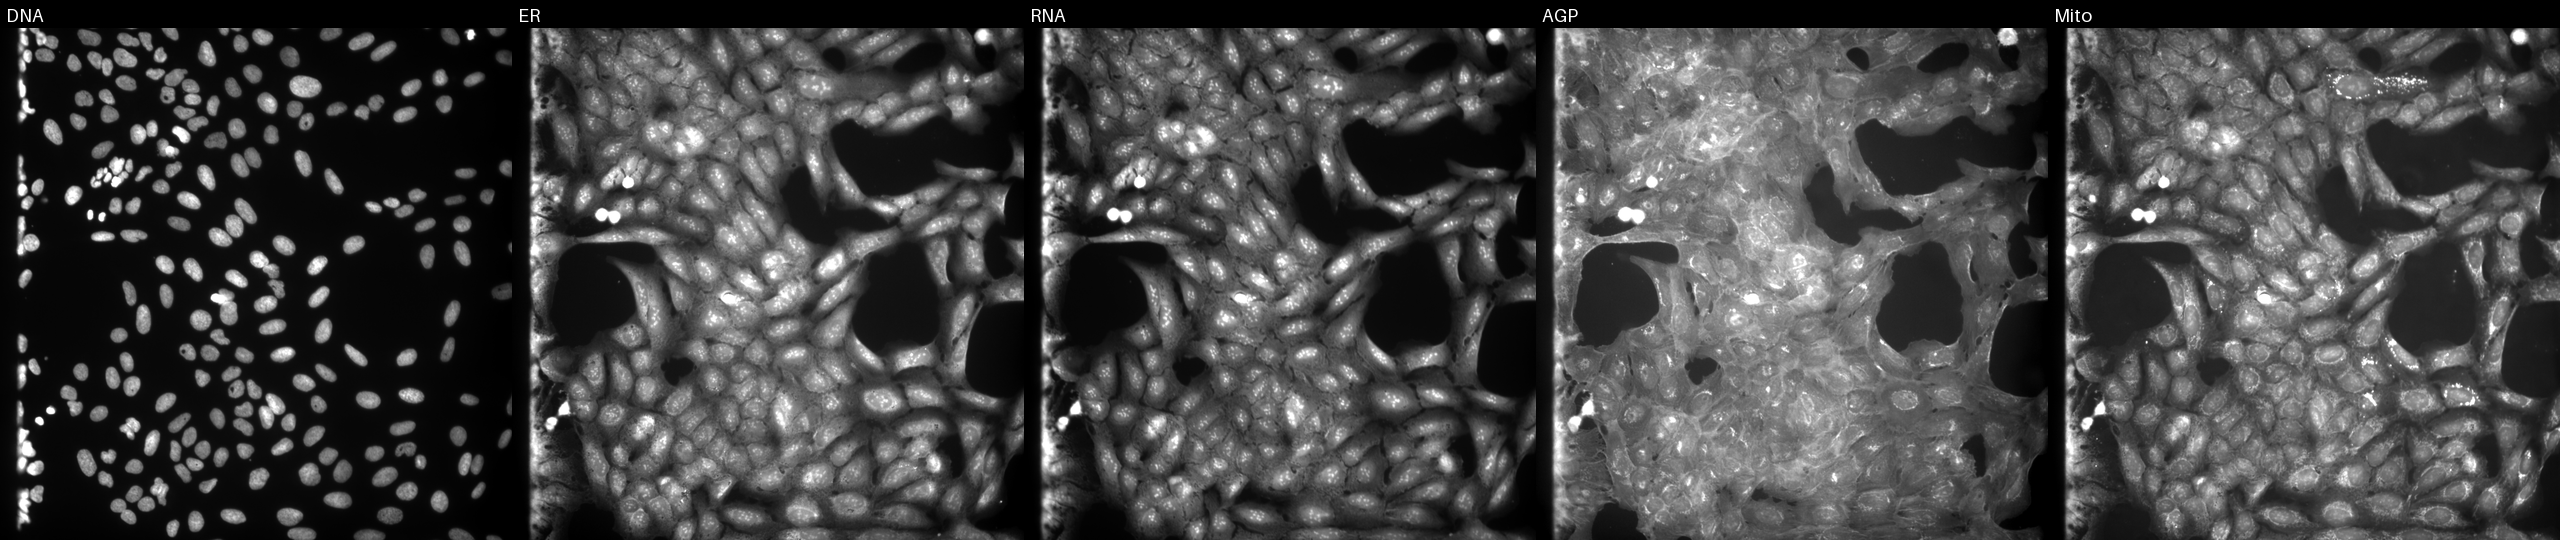
U2OS cells, Cell Painting assay, treated with a small-molecule compound. From left to right: DNA, ER, RNA, AGP, and Mito. Each panel is percentile-stretched 16-bit fluorescence. Source 9, plate GR00003382, well G13.